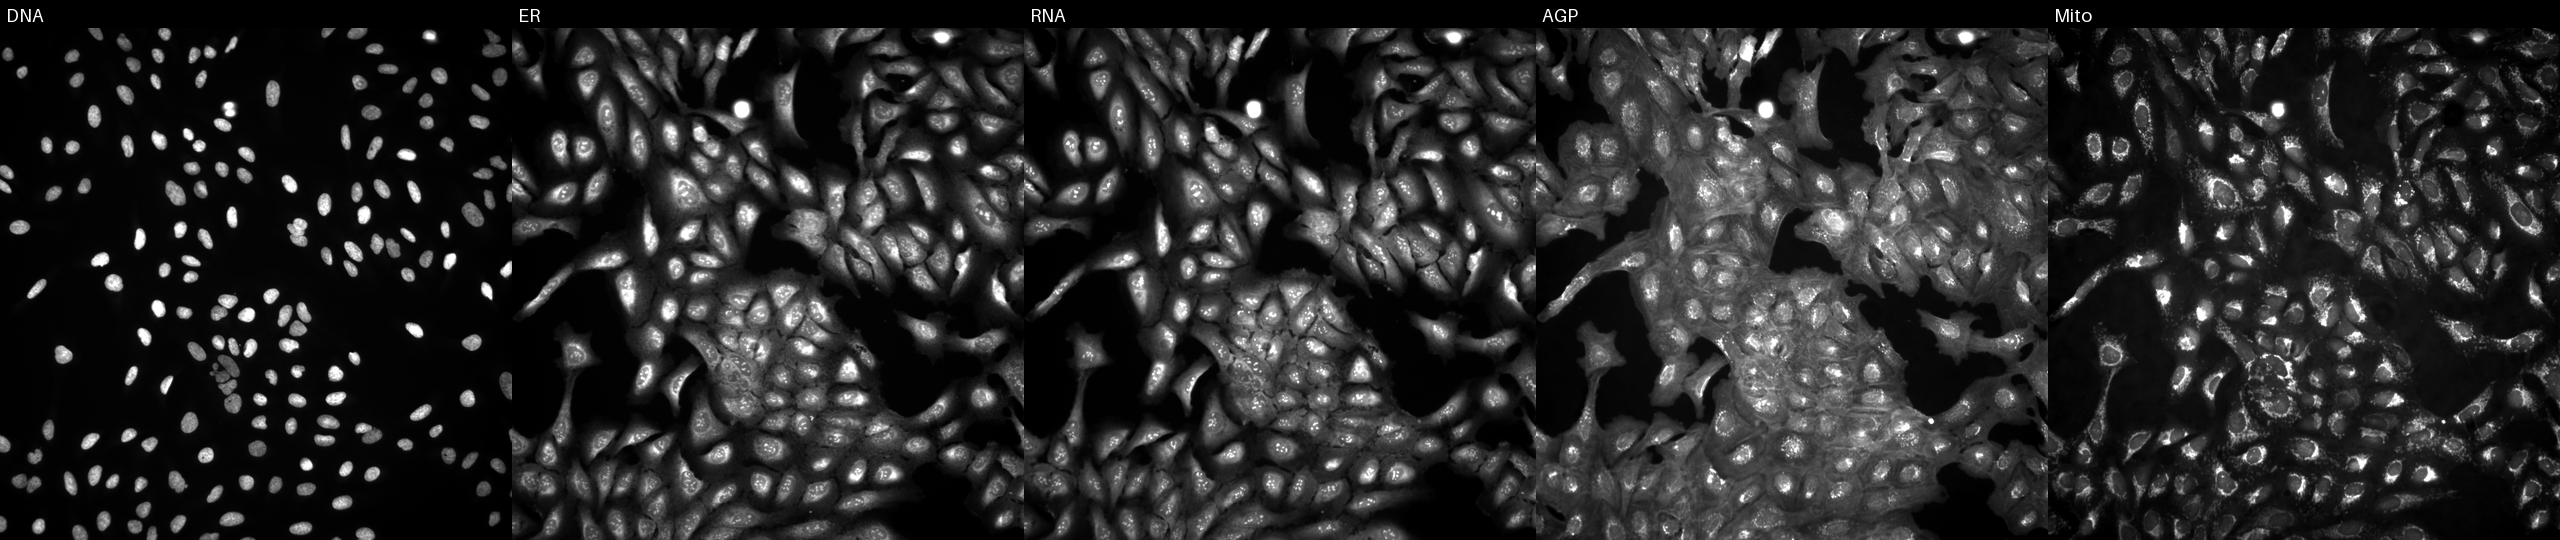
This image strip shows the five Cell Painting channels for a single field of U2OS cells in an empty control well (no perturbation). Panels show, left to right, DNA, ER, RNA, AGP, and Mito.